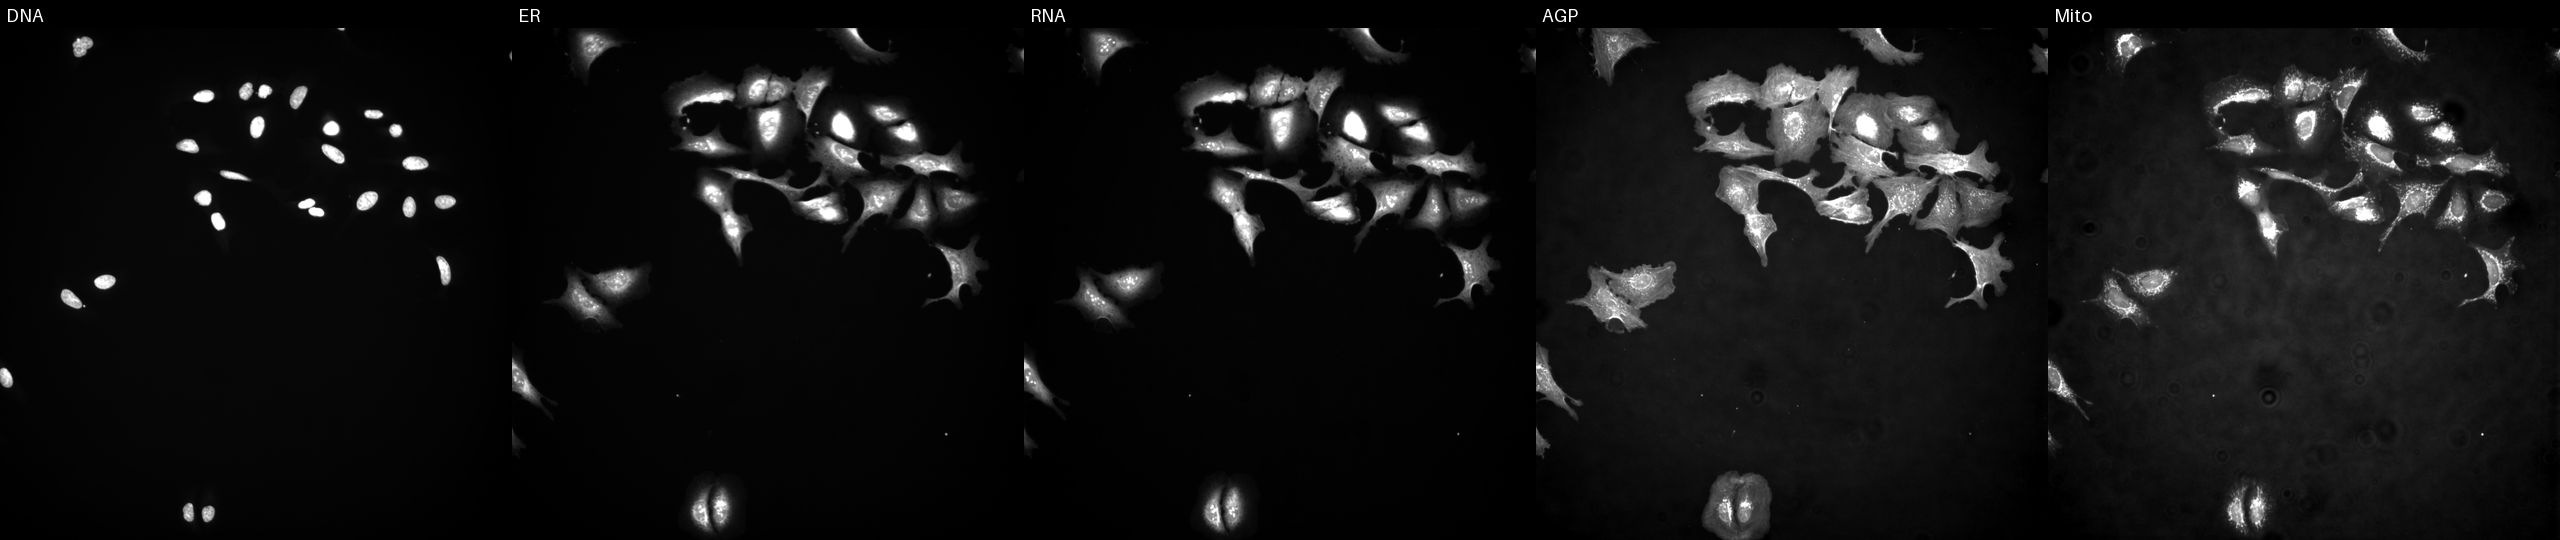
U2OS cells, Cell Painting assay, overexpressing RIPK3 via ORF transduction (JUMP id JCP2022_910796). From left to right: Hoechst 33342, concanavalin A, SYTO 14, phalloidin and WGA, MitoTracker. Each panel is percentile-stretched 16-bit fluorescence. Source 4, plate BR00123945, well H10.